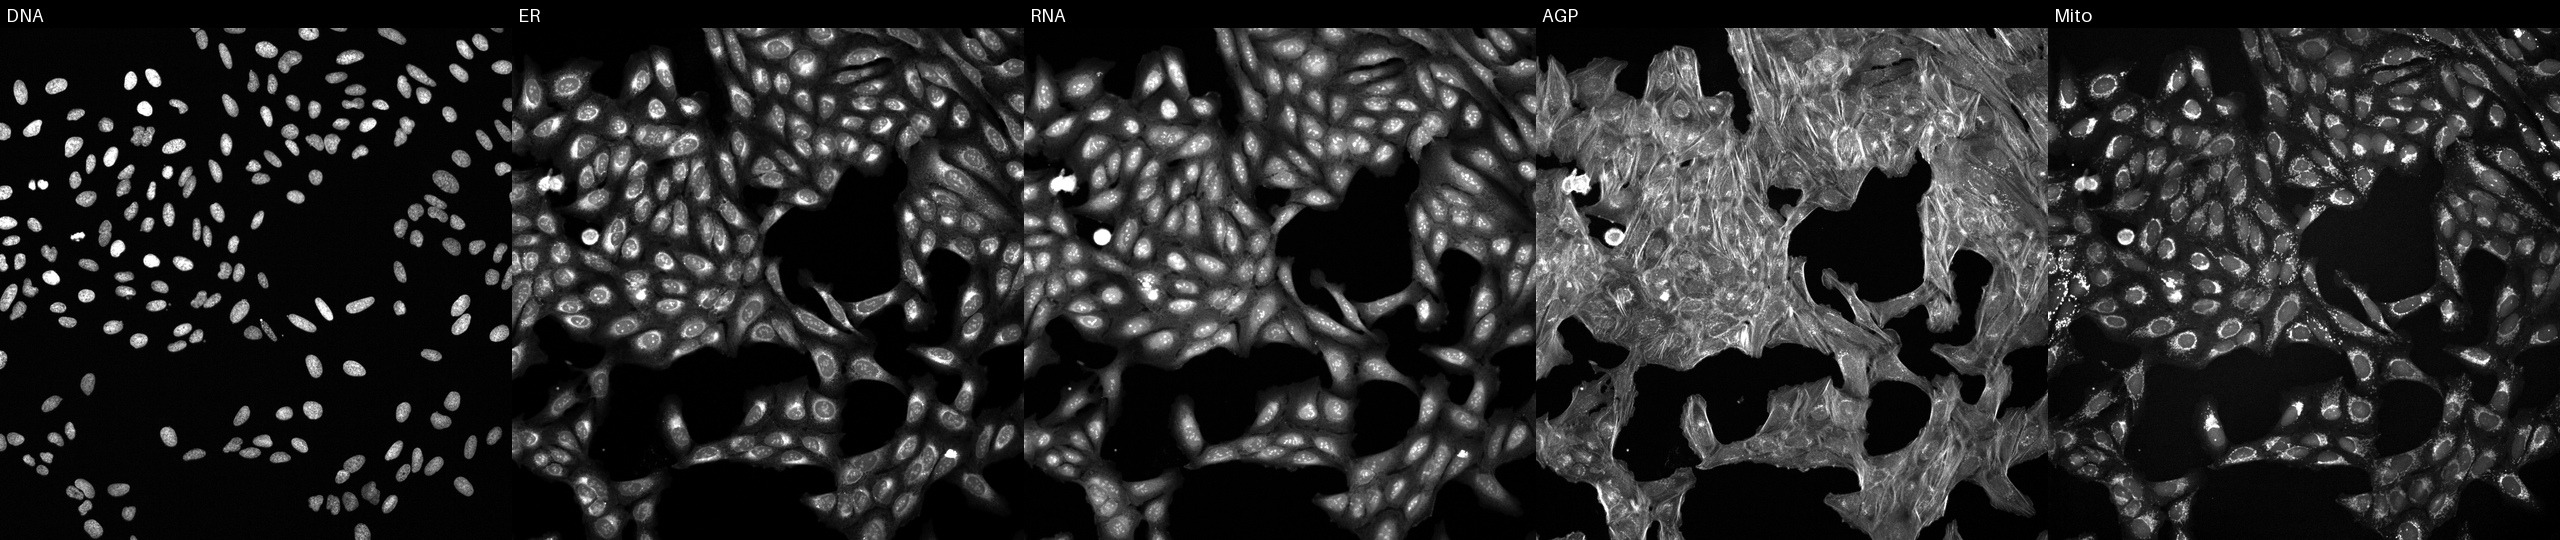
High-content fluorescence microscopy (Cell Painting). Cell line: U2OS. Perturbation: treated with a small-molecule compound (InChIKey QAYRTCCZPKTODV-UHFFFAOYSA-N). The five panels, left to right, show DNA, ER, RNA, AGP, and Mito. Source 6, plate 110000293082, well B07.